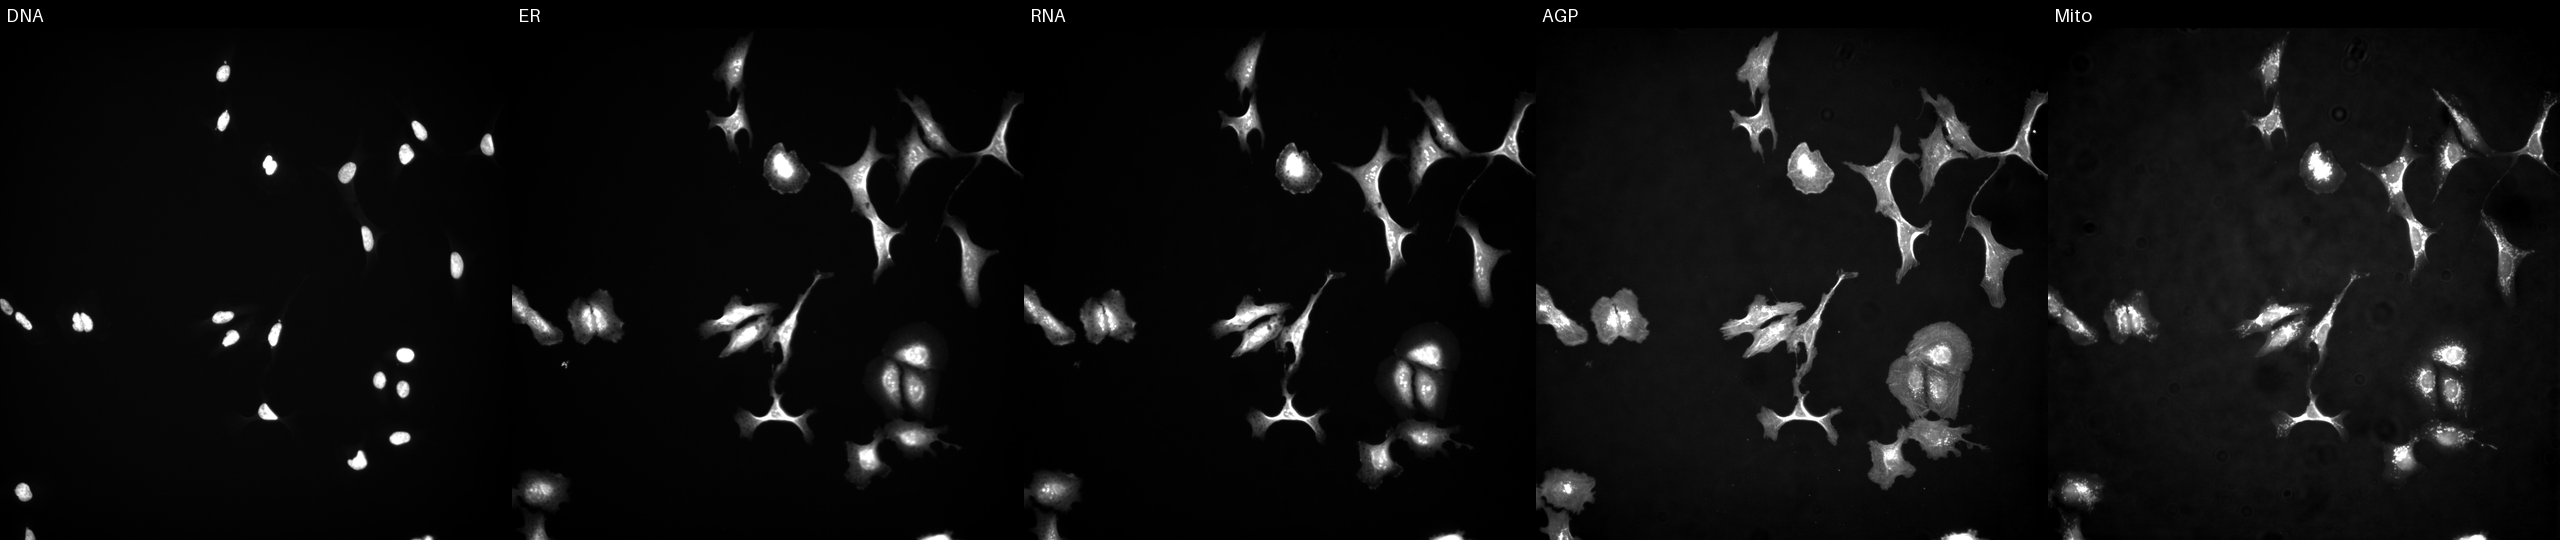
High-content fluorescence microscopy (Cell Painting). Cell line: U2OS. Perturbation: expressing eGFP (ORF positive control) (JUMP id JCP2022_915132). Channels (left→right): Hoechst 33342, concanavalin A, SYTO 14, phalloidin and WGA, MitoTracker.